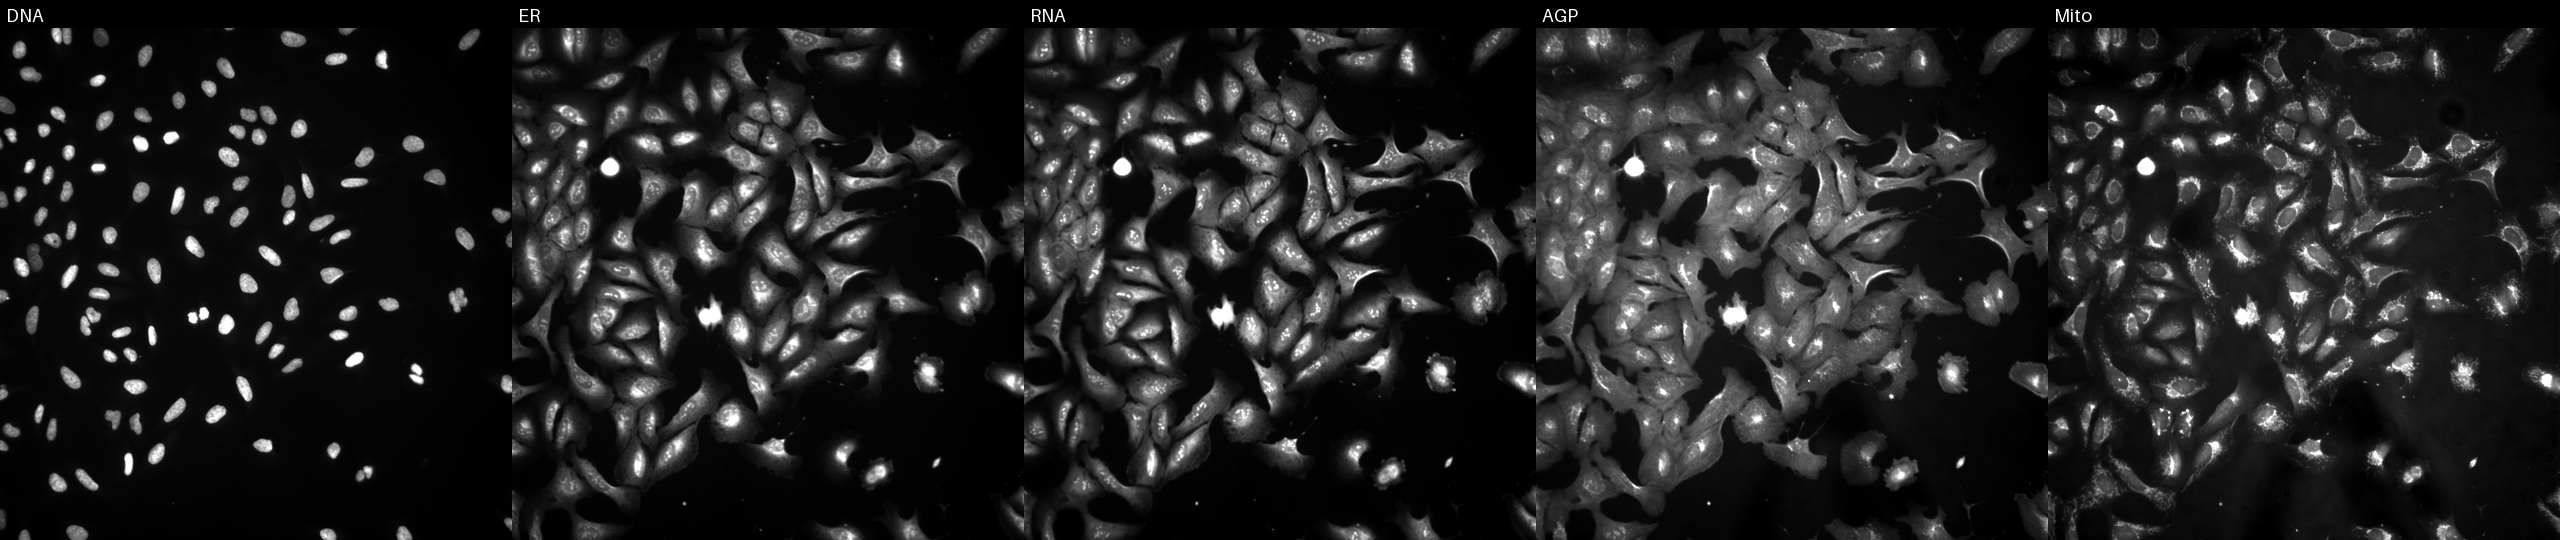
This image strip shows the five Cell Painting channels for a single field of U2OS cells overexpressing PRRT2 via ORF transduction (JUMP id JCP2022_904333). From left to right: DNA (nuclei); ER (endoplasmic reticulum); RNA (nucleoli and cytoplasmic RNA); AGP (actin cytoskeleton, Golgi, and plasma membrane); Mito (mitochondria).